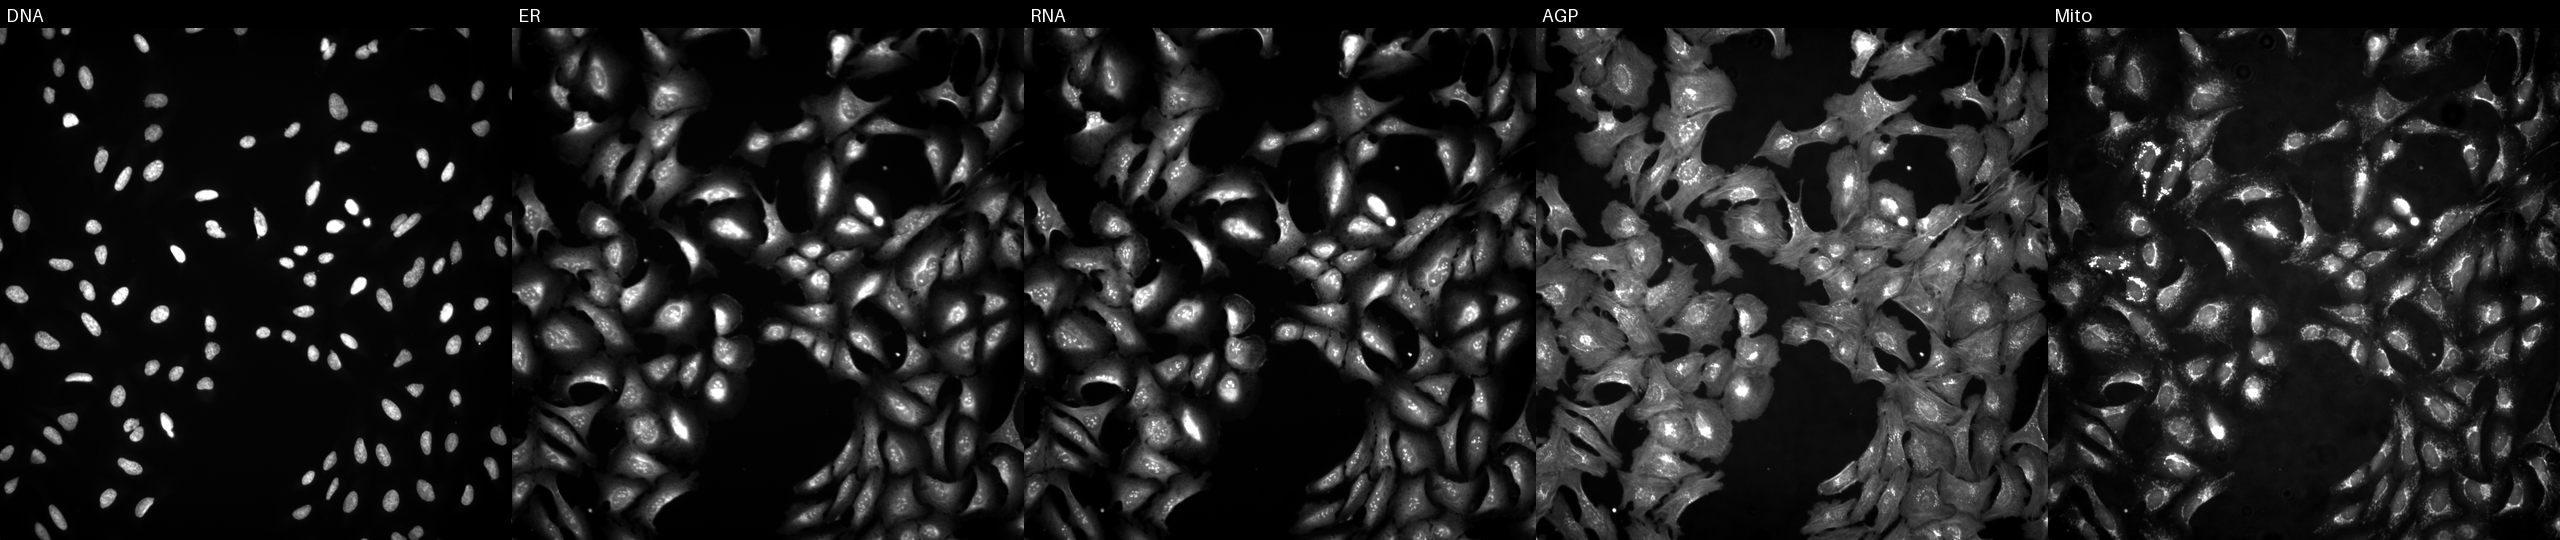
Panels show, left to right, DNA, ER, RNA, AGP, and Mito. U2OS osteosarcoma cells with CSNK2B overexpressed (ORF) (JUMP id JCP2022_913637). Cell Painting assay, JUMP-CP dataset.